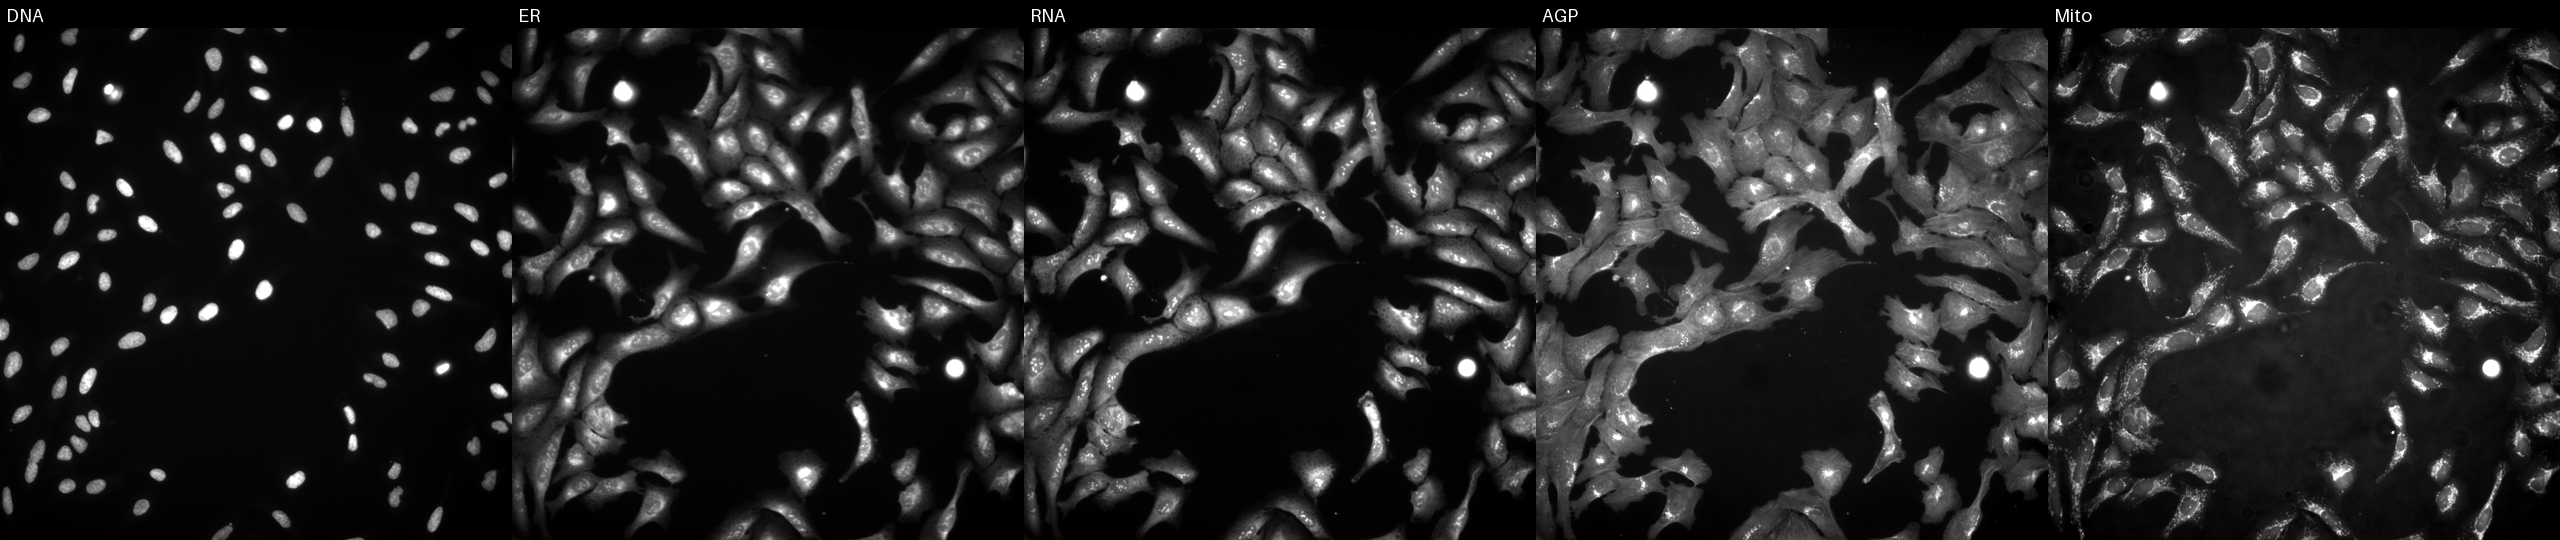
Panels show, left to right, DNA, ER, RNA, AGP, and Mito. U2OS osteosarcoma cells overexpressing HHLA3 via ORF transduction. Cell Painting assay, JUMP-CP dataset.